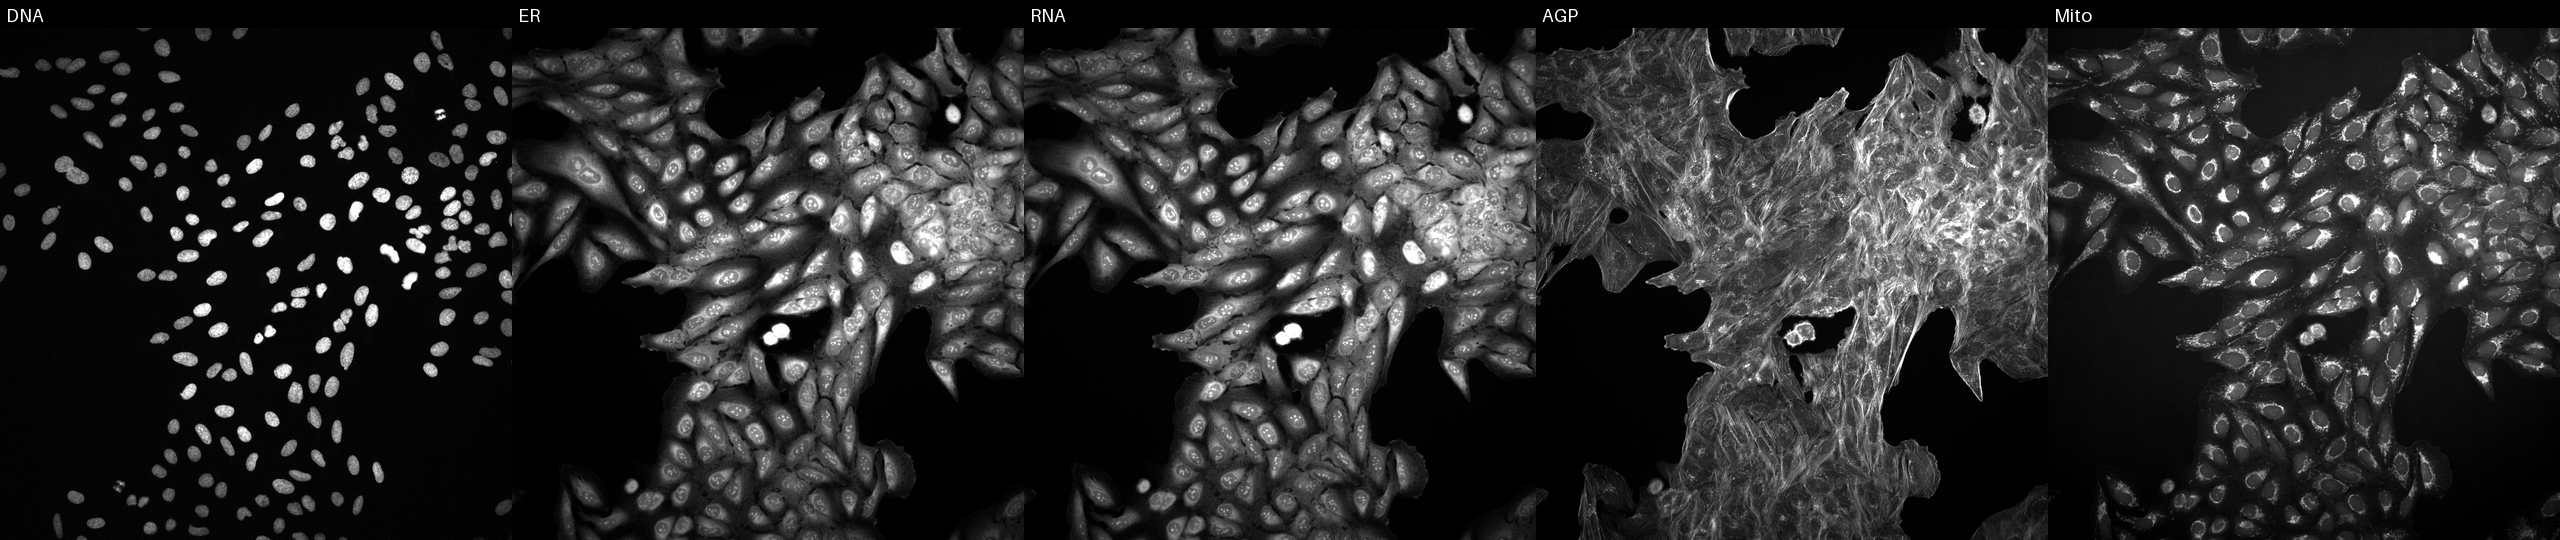
JUMP Cell Painting — TARGET2 plate. U2OS cells treated with a small-molecule compound (JUMP id JCP2022_069285). Channels (left→right): DNA, ER, RNA, AGP, and Mito. Source 2, plate 1053597936, well G15.